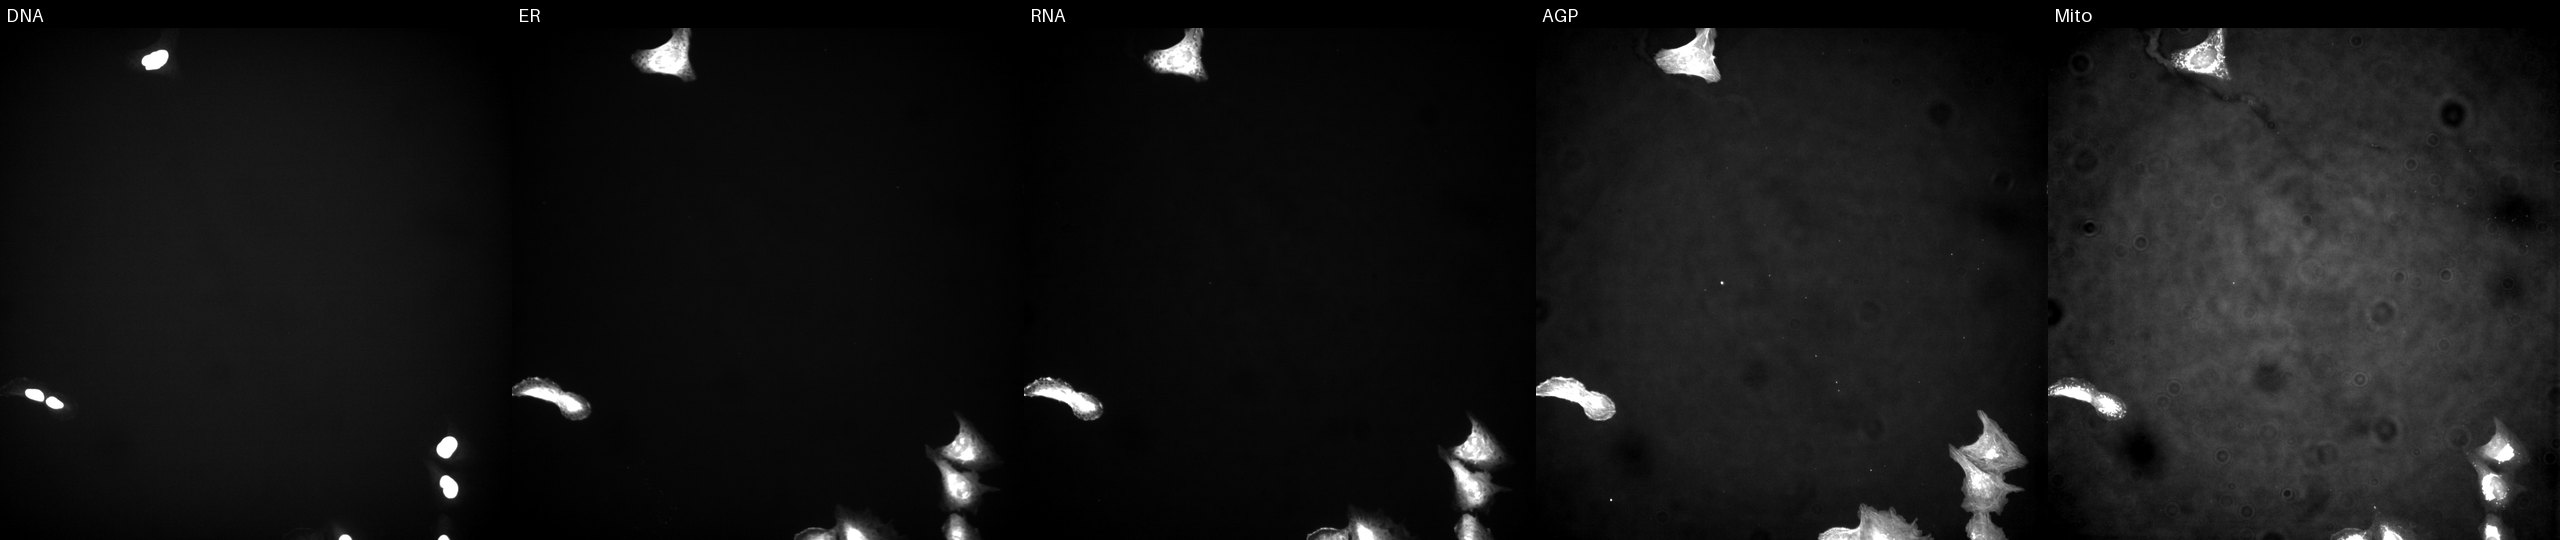
High-content fluorescence microscopy (Cell Painting). Cell line: U2OS. Perturbation: transduced with an ORF construct for MRPL20. Channels (left→right): DNA, ER, RNA, AGP, and Mito. Source 4, plate BR00124784, well M12.